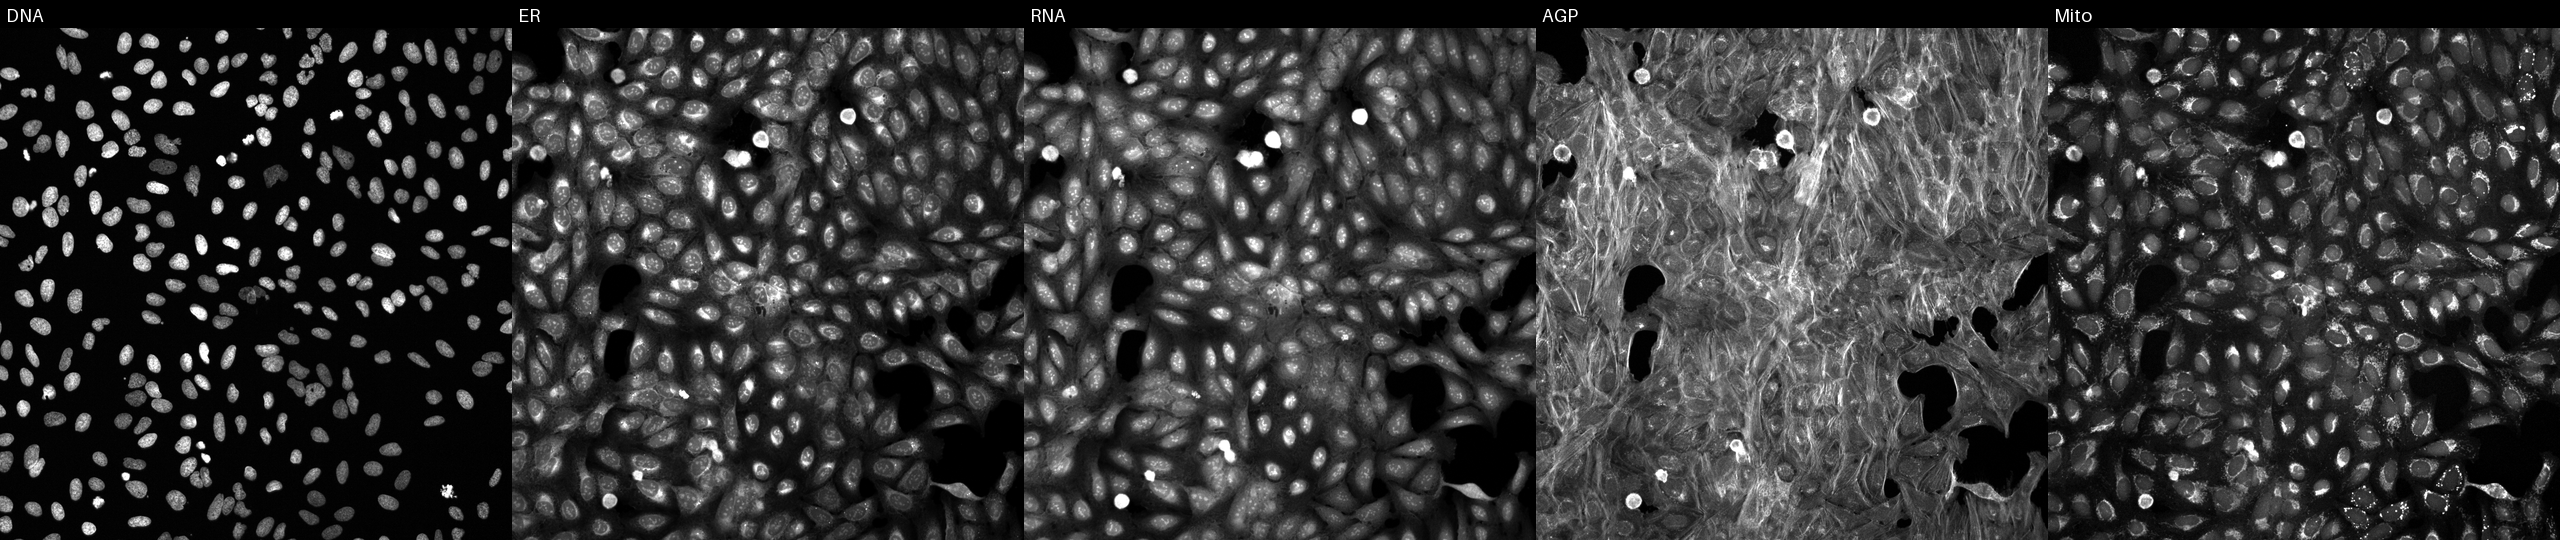
High-content fluorescence microscopy (Cell Painting). Cell line: U2OS. Perturbation: exposed to a small-molecule compound (InChIKey NCEXYHBECQHGNR-UHFFFAOYSA-N) [SMILES: O=C(O)c1cc(N=Nc2ccc(S(=O)(=O)N=c3cccc[nH]3)cc2)ccc1O]. Panels show, left to right, DNA (nuclei); ER (endoplasmic reticulum); RNA (nucleoli and cytoplasmic RNA); AGP (actin cytoskeleton, Golgi, and plasma membrane); Mito (mitochondria). Source 6, plate 110000293093, well C04.